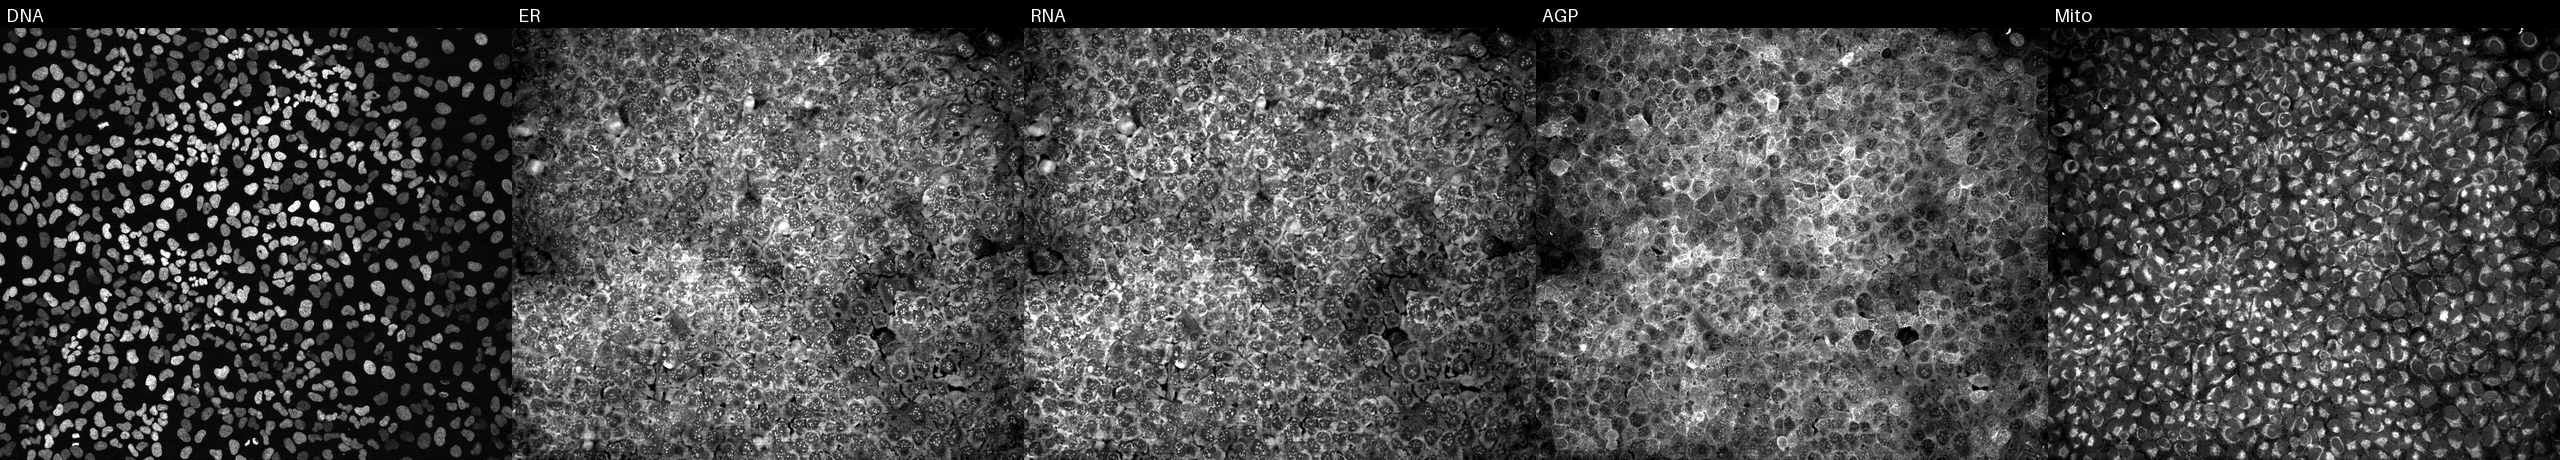
U2OS cells, Cell Painting assay, with no CRISPR guide (negative control) (JUMP id JCP2022_800001). Panels show, left to right, Hoechst 33342, concanavalin A, SYTO 14, phalloidin and WGA, MitoTracker. Each panel is percentile-stretched 16-bit fluorescence.